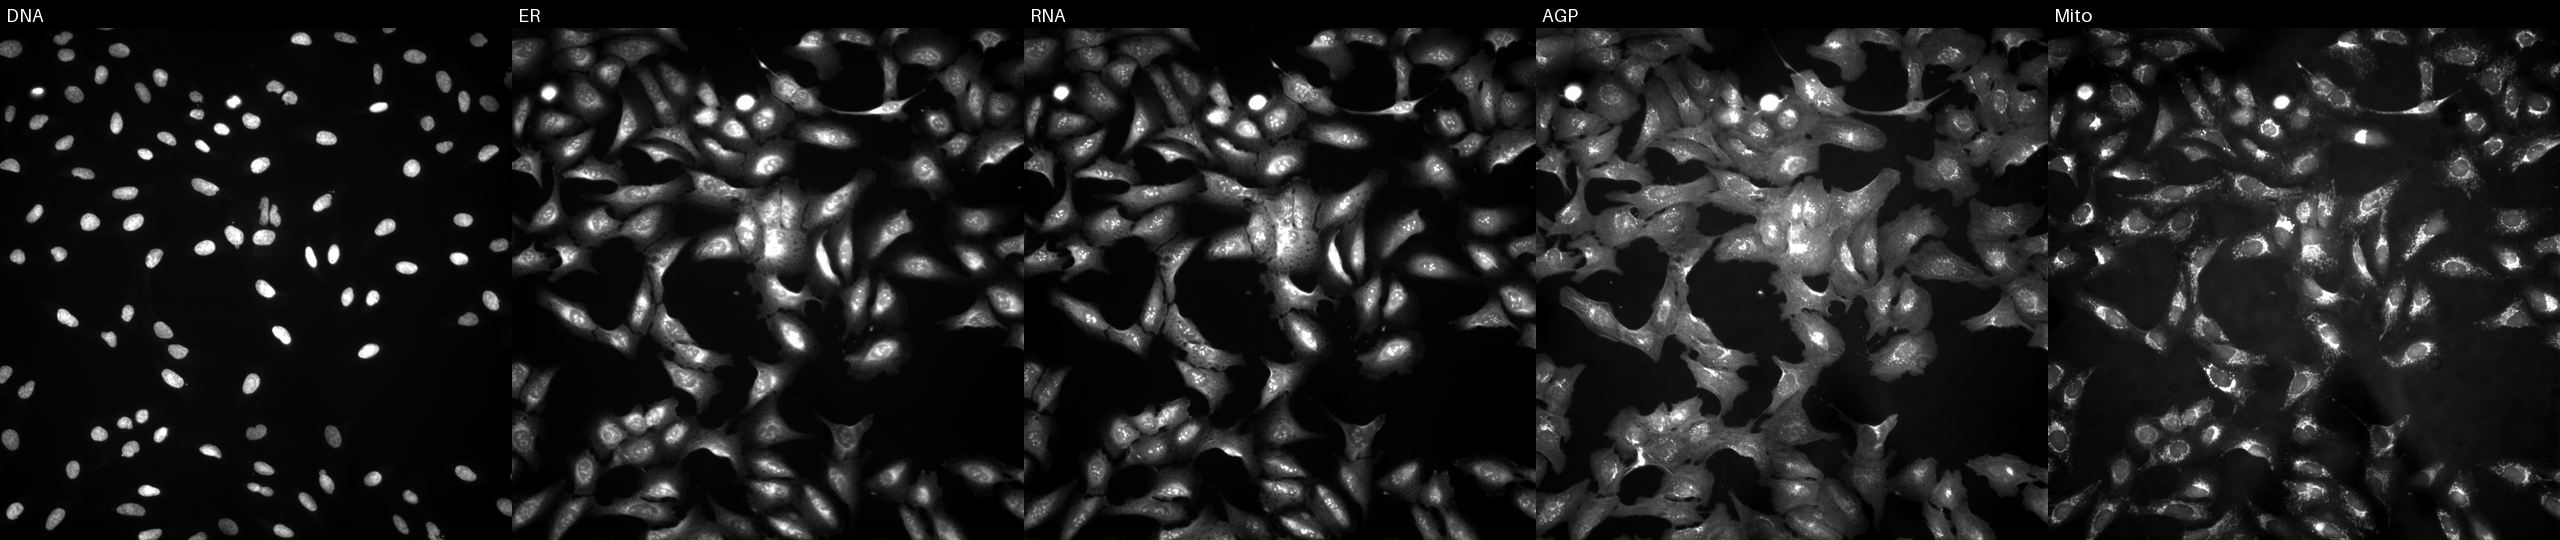
Five-channel Cell Painting image of U2OS cells overexpressing FGFRL1 via ORF transduction. The five panels, left to right, show Hoechst 33342, concanavalin A, SYTO 14, phalloidin and WGA, MitoTracker.